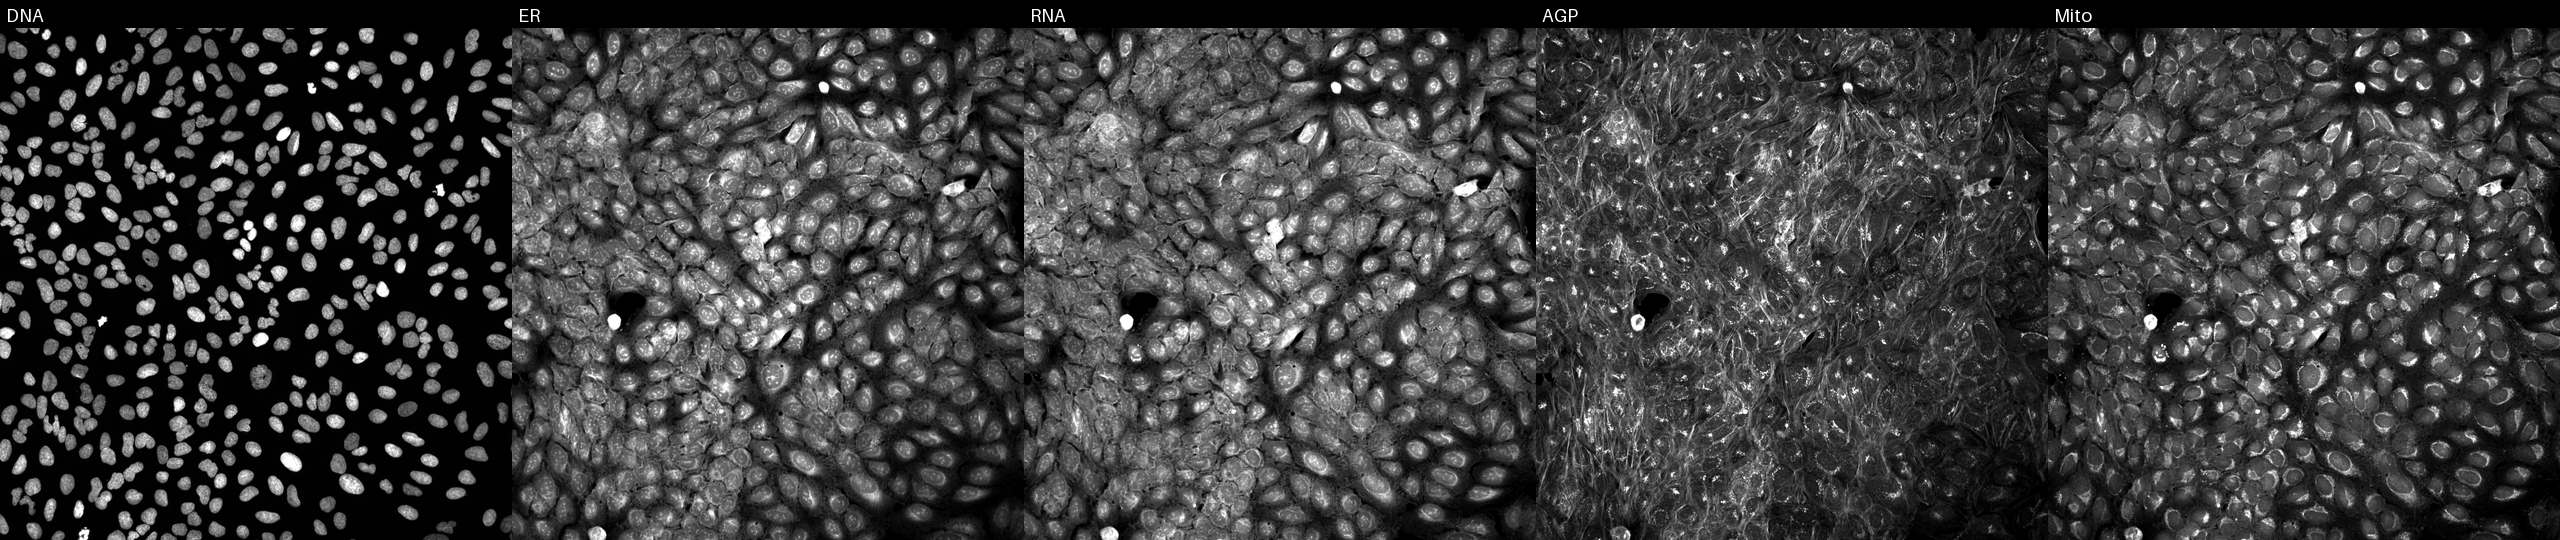
The five panels, left to right, show DNA, ER, RNA, AGP, and Mito. U2OS osteosarcoma cells exposed to DMSO alone as a negative control. Cell Painting assay, JUMP-CP dataset.